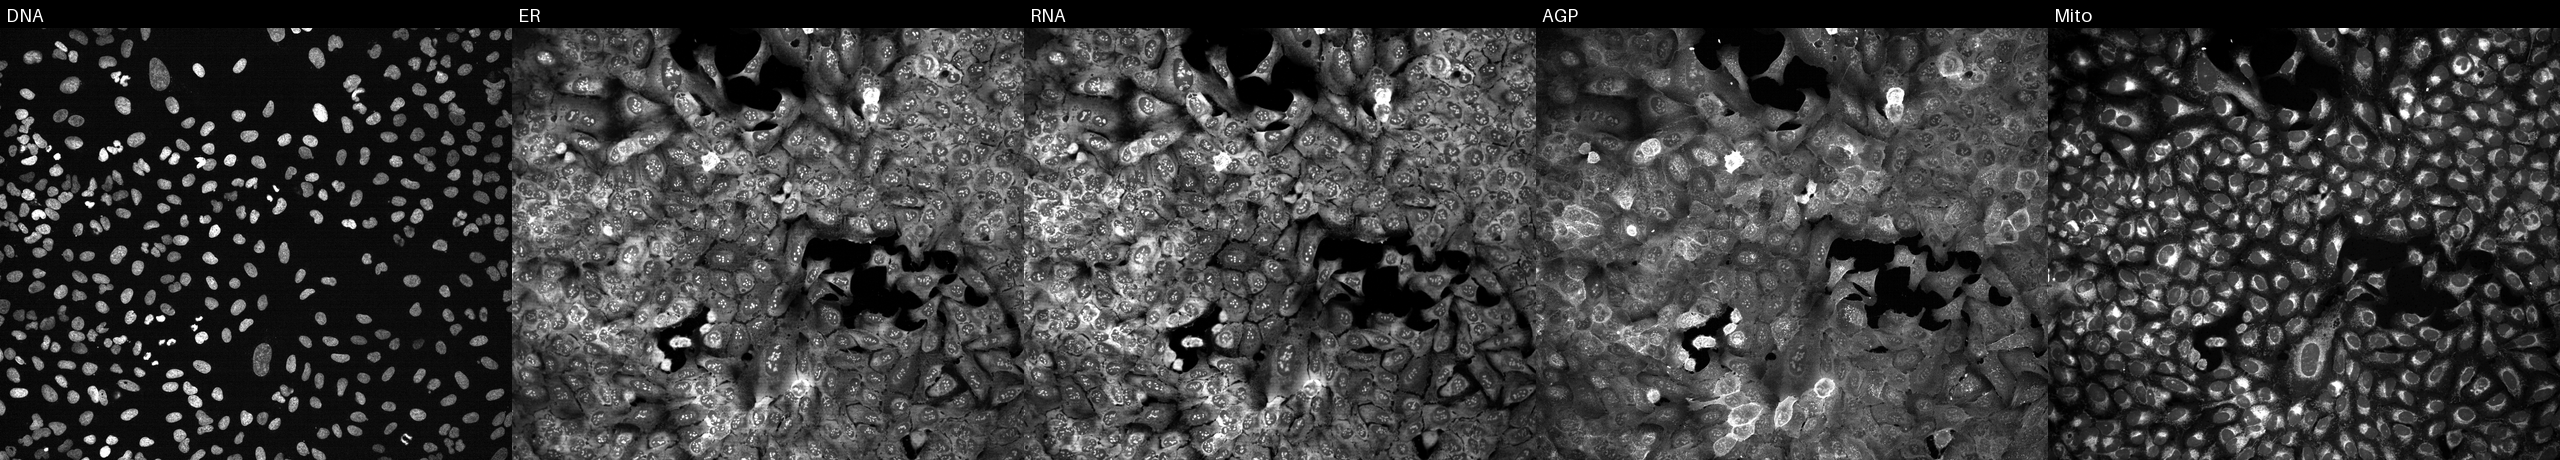
High-content fluorescence microscopy (Cell Painting). Cell line: U2OS. Perturbation: with CD79A knocked out by CRISPR. Panels show, left to right, Hoechst 33342, concanavalin A, SYTO 14, phalloidin and WGA, MitoTracker. Source 13, plate CP-CC9-R4-04, well H21.